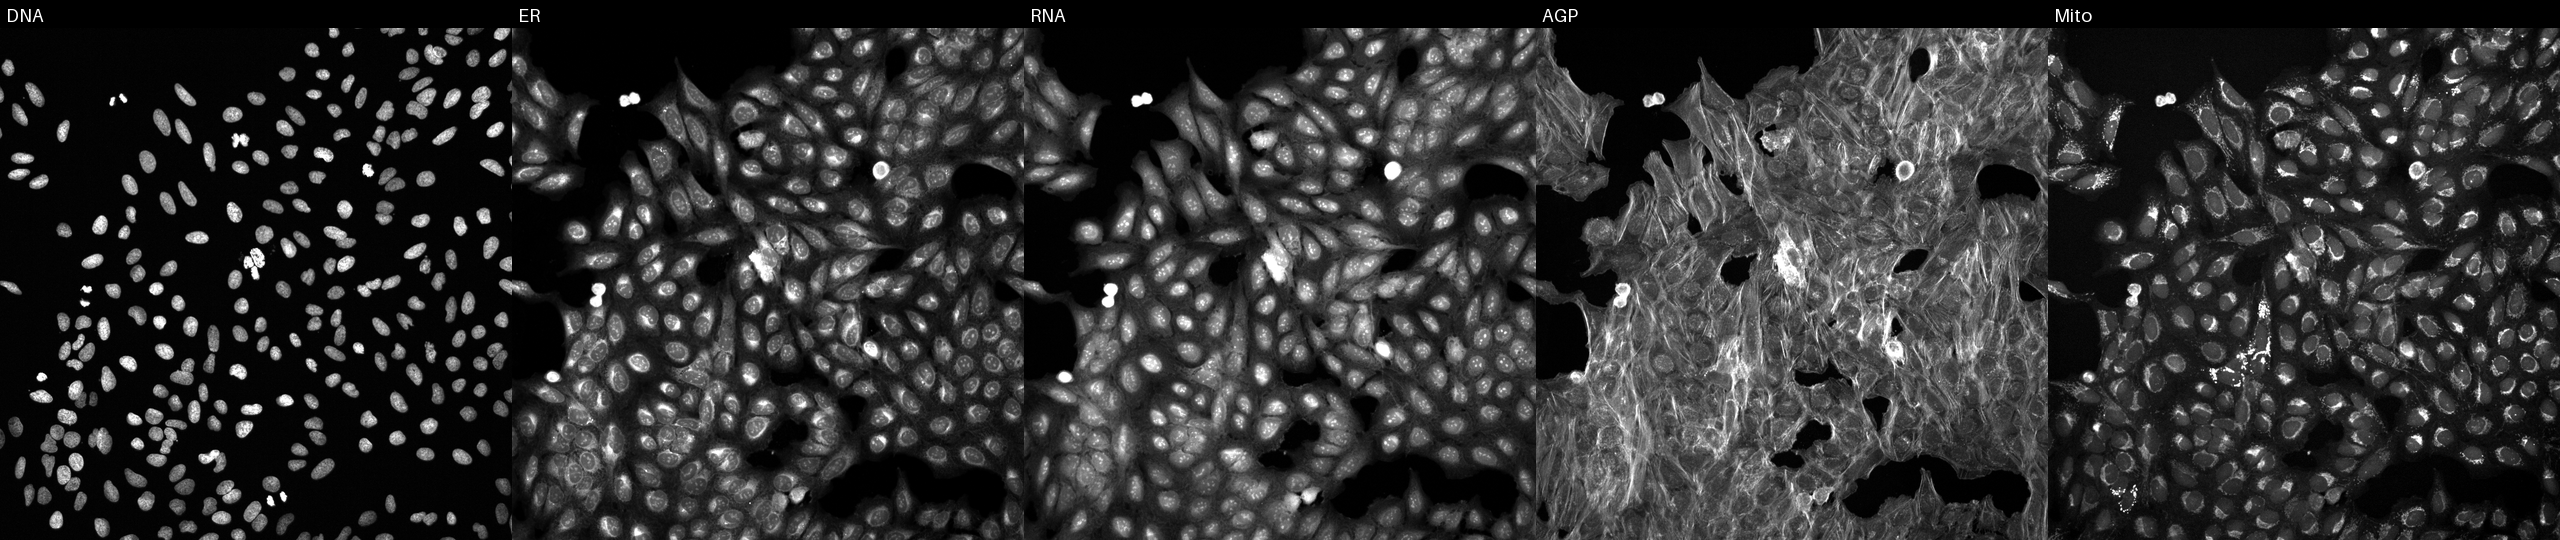
Five-channel Cell Painting image of U2OS cells perturbed with a small-molecule compound (InChIKey XWUWTURDEVEXLY-UHFFFAOYSA-N). The five panels, left to right, show DNA, ER, RNA, AGP, and Mito.